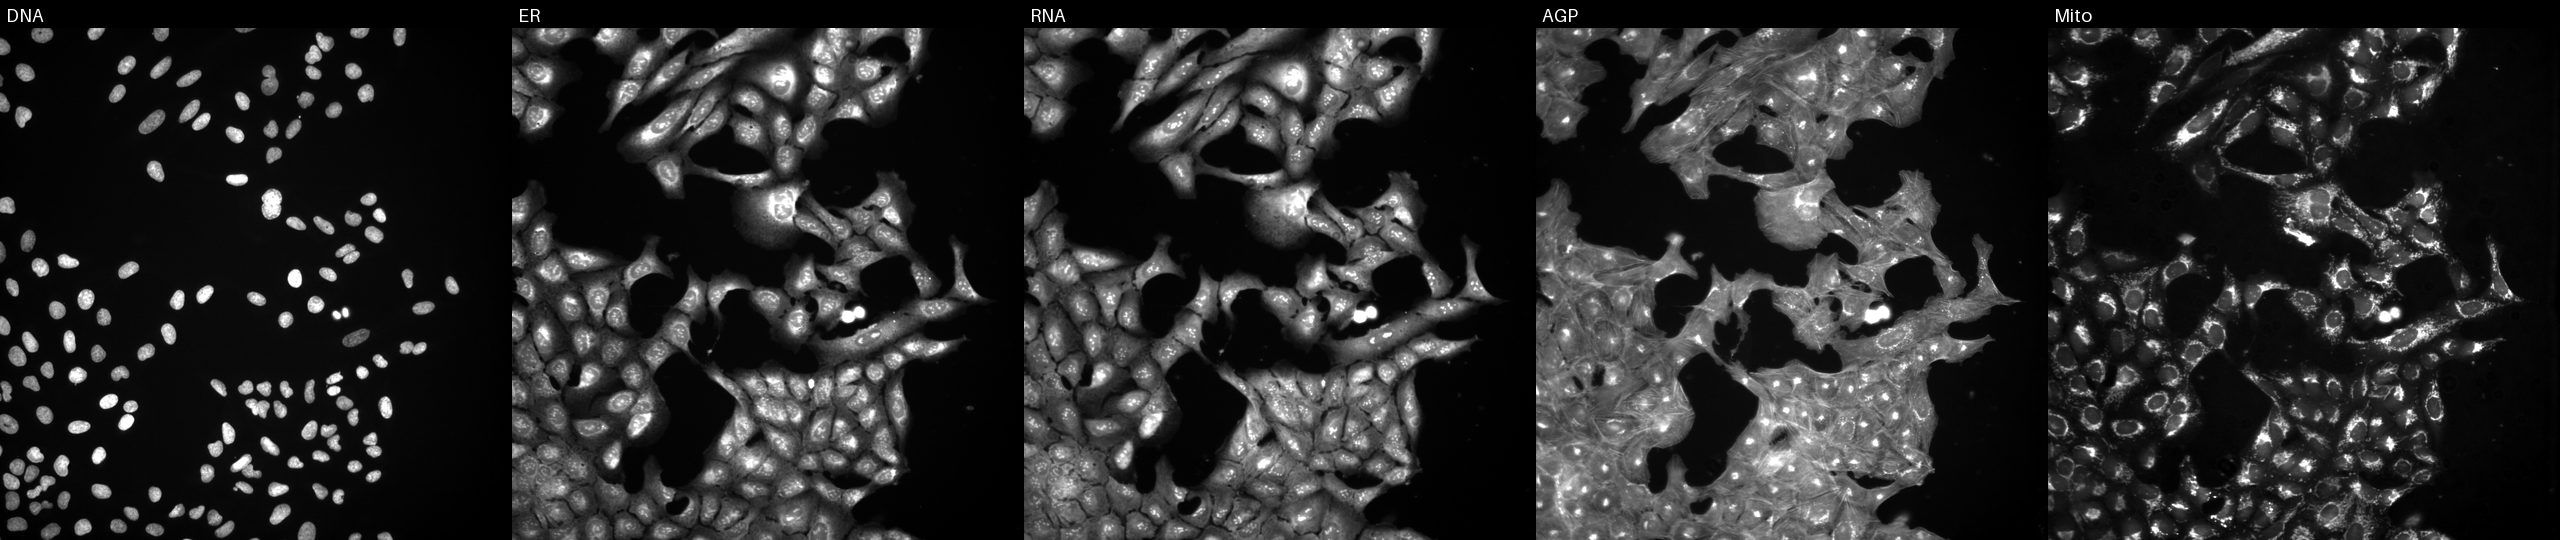
Five-channel Cell Painting image of U2OS cells exposed to DMSO alone as a negative control (JUMP id JCP2022_033924). Panels show, left to right, DNA (nuclei); ER (endoplasmic reticulum); RNA (nucleoli and cytoplasmic RNA); AGP (actin cytoskeleton, Golgi, and plasma membrane); Mito (mitochondria).